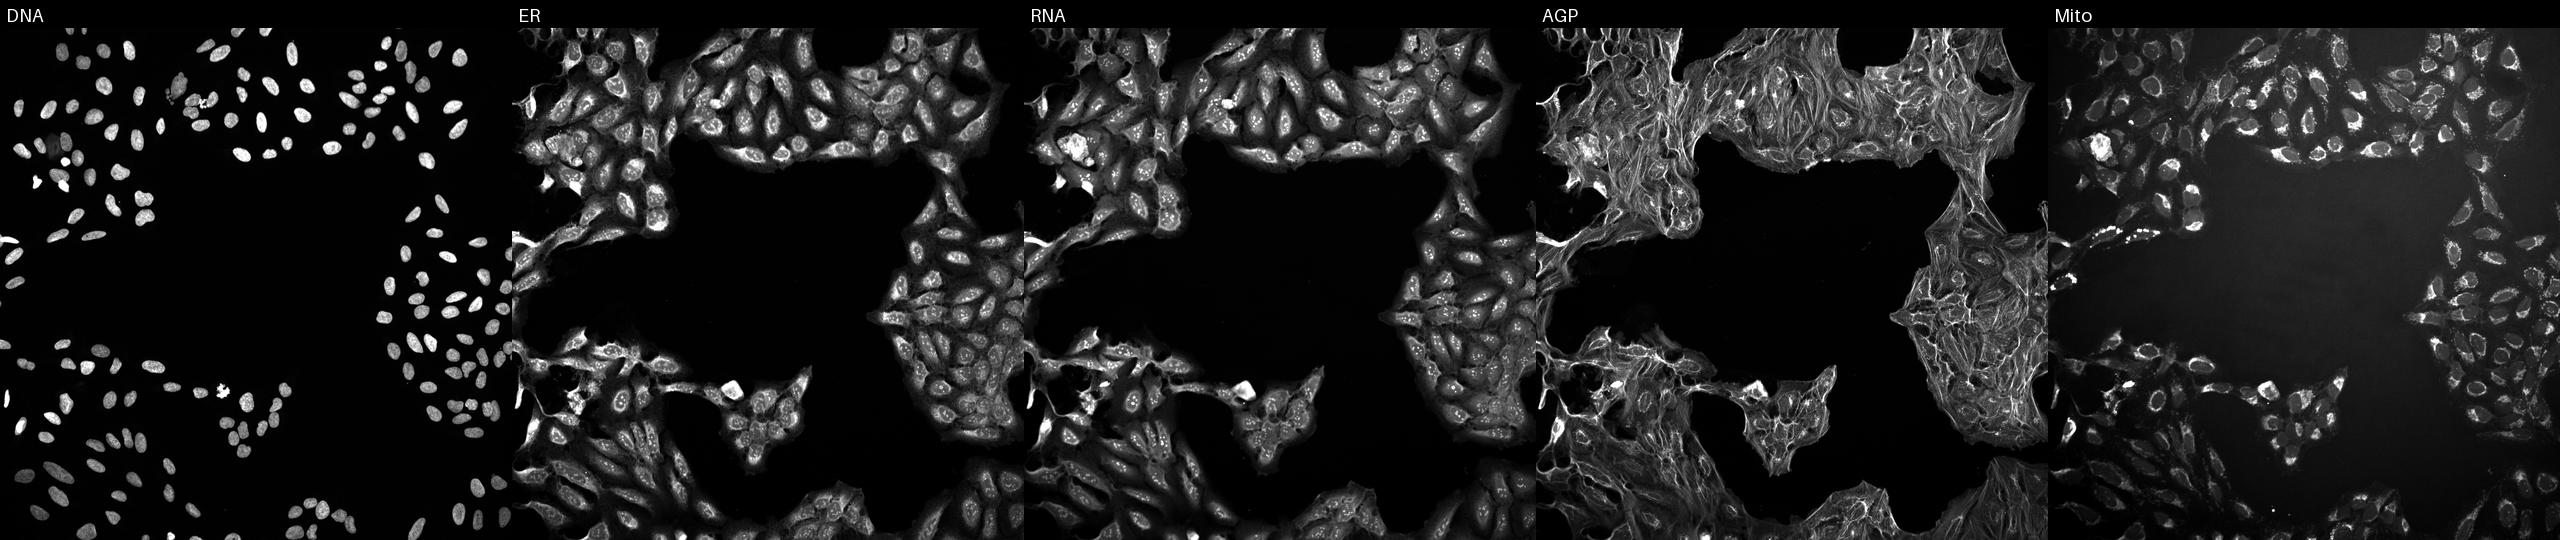
This image strip shows the five Cell Painting channels for a single field of U2OS cells exposed to a small-molecule compound (JUMP id JCP2022_024601). From left to right: DNA (nuclei); ER (endoplasmic reticulum); RNA (nucleoli and cytoplasmic RNA); AGP (actin cytoskeleton, Golgi, and plasma membrane); Mito (mitochondria). Source 10, plate Dest210727-153003, well C07.